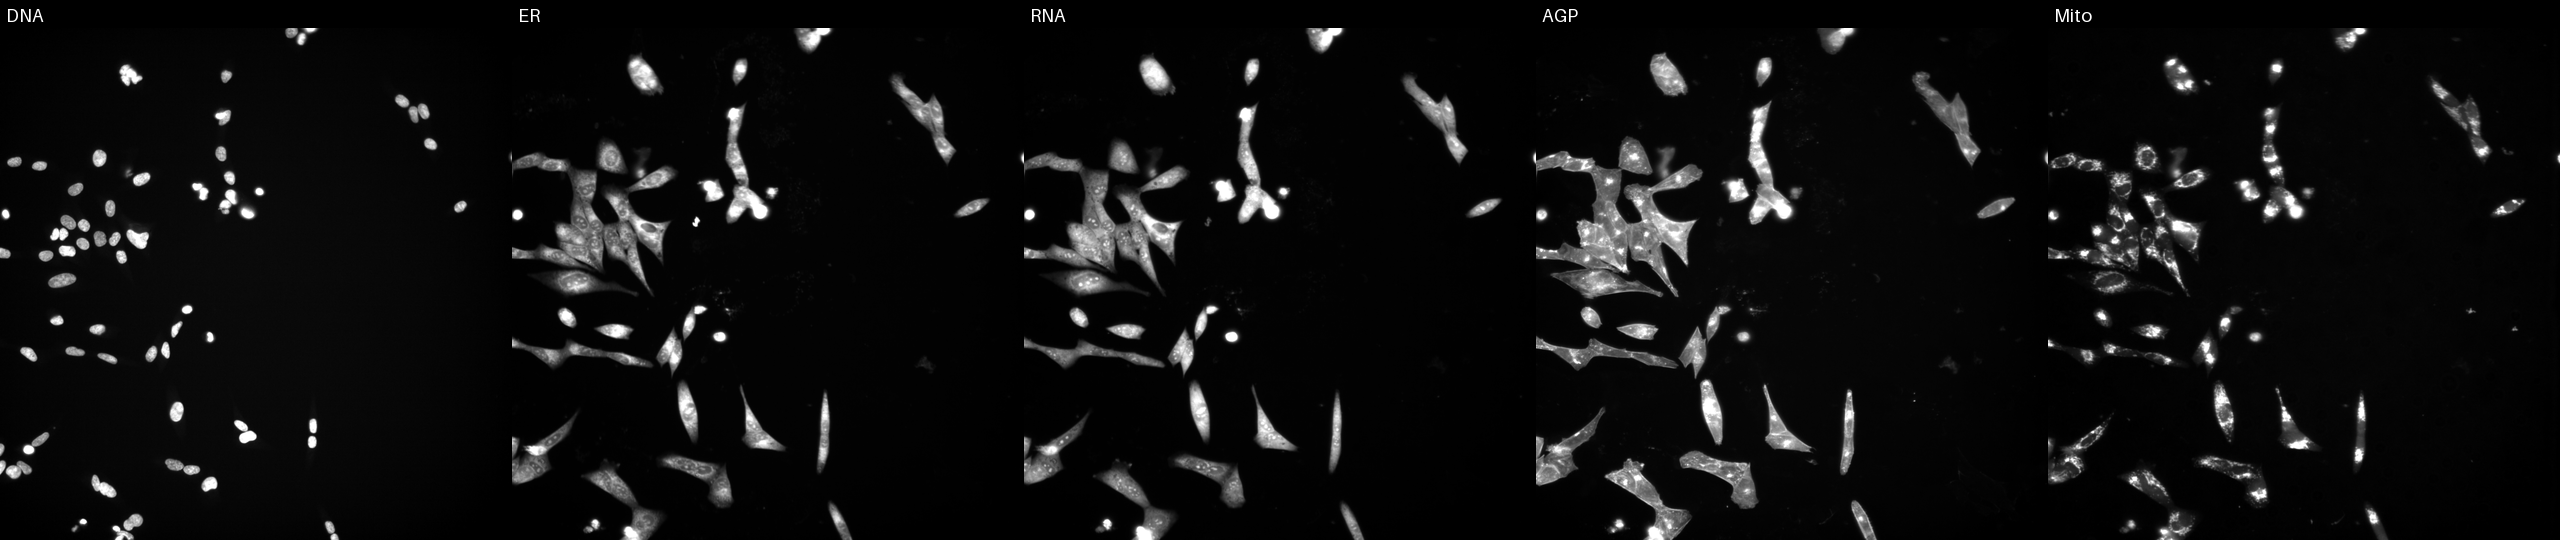
JUMP Cell Painting — TARGET2 plate. U2OS cells treated with a small-molecule compound (InChIKey KJNNWYBAOPXVJY-UHFFFAOYSA-N). Panels show, left to right, Hoechst 33342, concanavalin A, SYTO 14, phalloidin and WGA, MitoTracker.